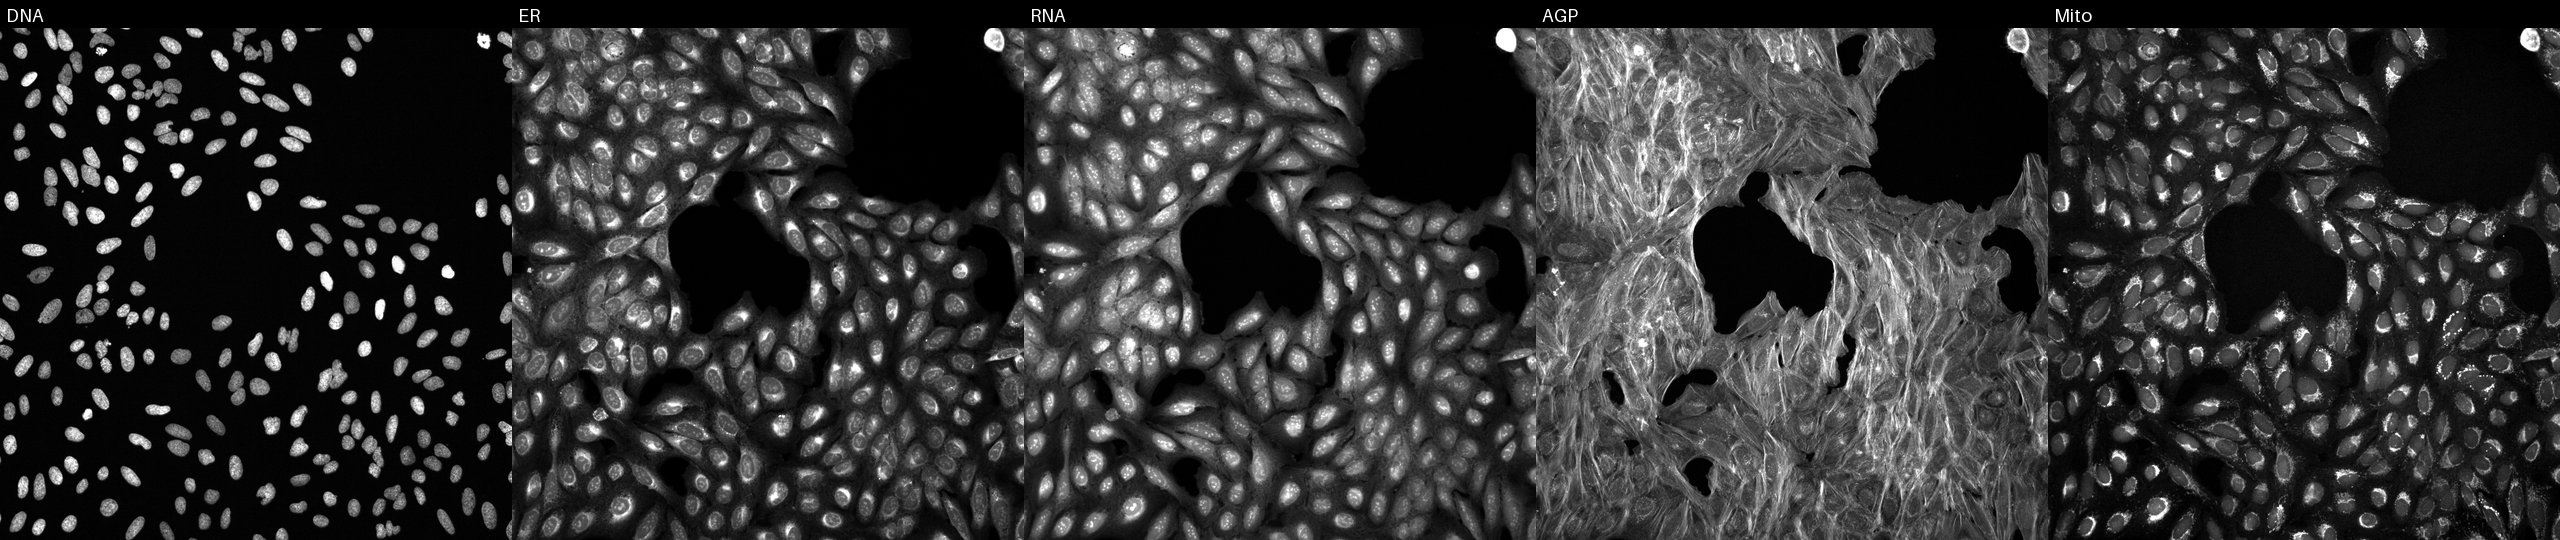
This image strip shows the five Cell Painting channels for a single field of U2OS cells exposed to DMSO alone as a negative control (JUMP id JCP2022_033924). From left to right: DNA (nuclei); ER (endoplasmic reticulum); RNA (nucleoli and cytoplasmic RNA); AGP (actin cytoskeleton, Golgi, and plasma membrane); Mito (mitochondria). Source 6, plate 110000293093, well G19.